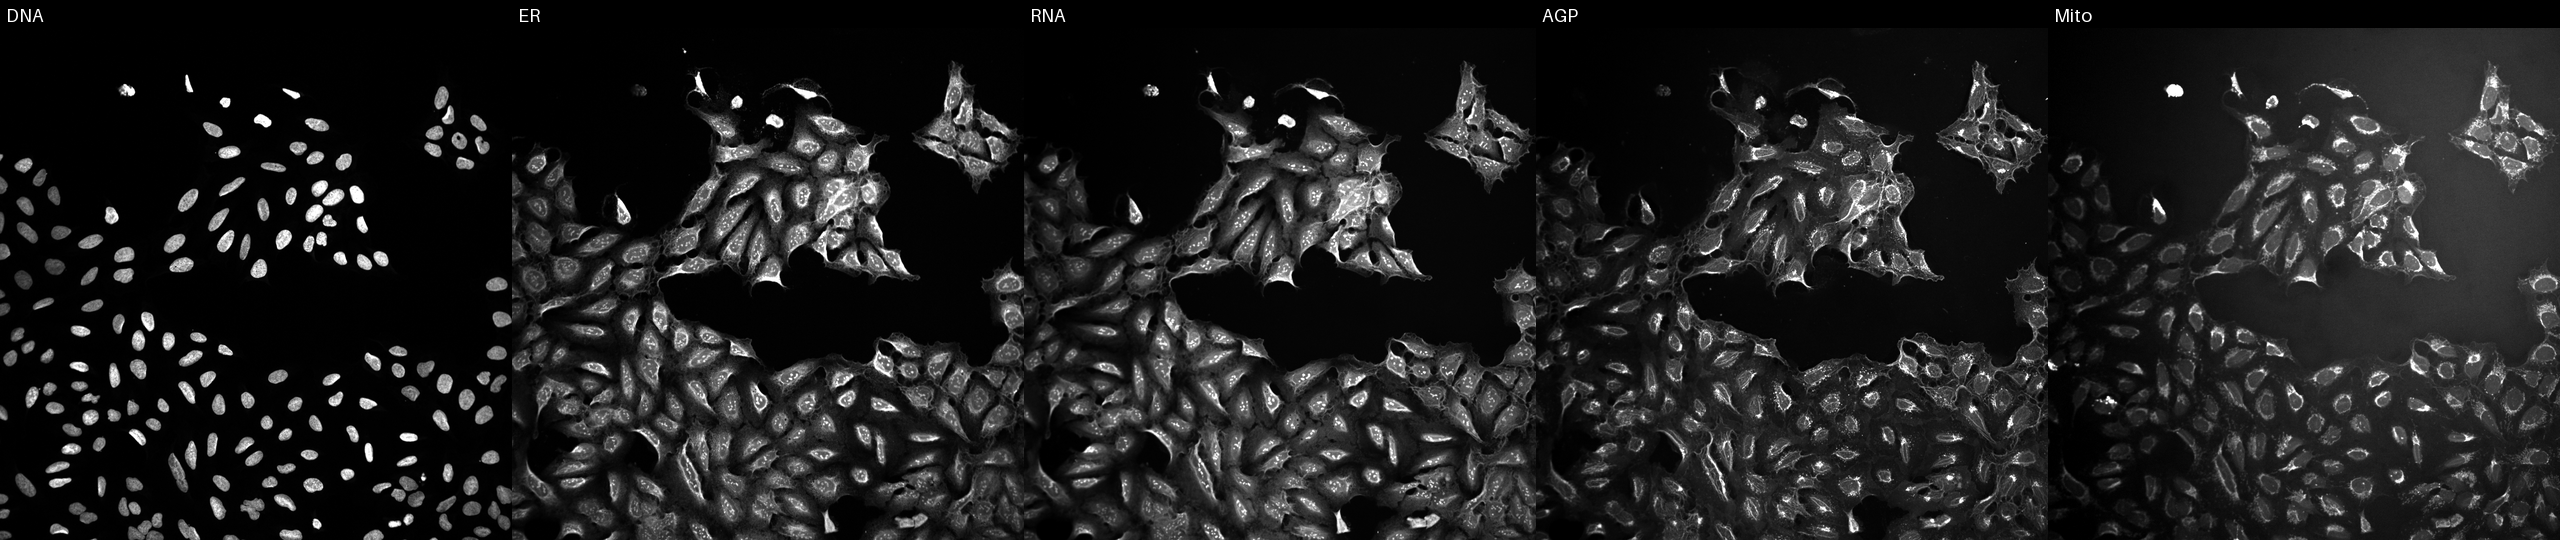
U2OS cells, Cell Painting assay, treated with a small-molecule compound [SMILES: CN(C(=O)c1ccc(F)cc1C(F)(F)F)C1CCN(c2nnc(-c3ccnn3C)c3ccccc23)CC1]. The five panels, left to right, show DNA (nuclei); ER (endoplasmic reticulum); RNA (nucleoli and cytoplasmic RNA); AGP (actin cytoskeleton, Golgi, and plasma membrane); Mito (mitochondria). Each panel is percentile-stretched 16-bit fluorescence. Source 10, plate Dest210803-153958, well N22.